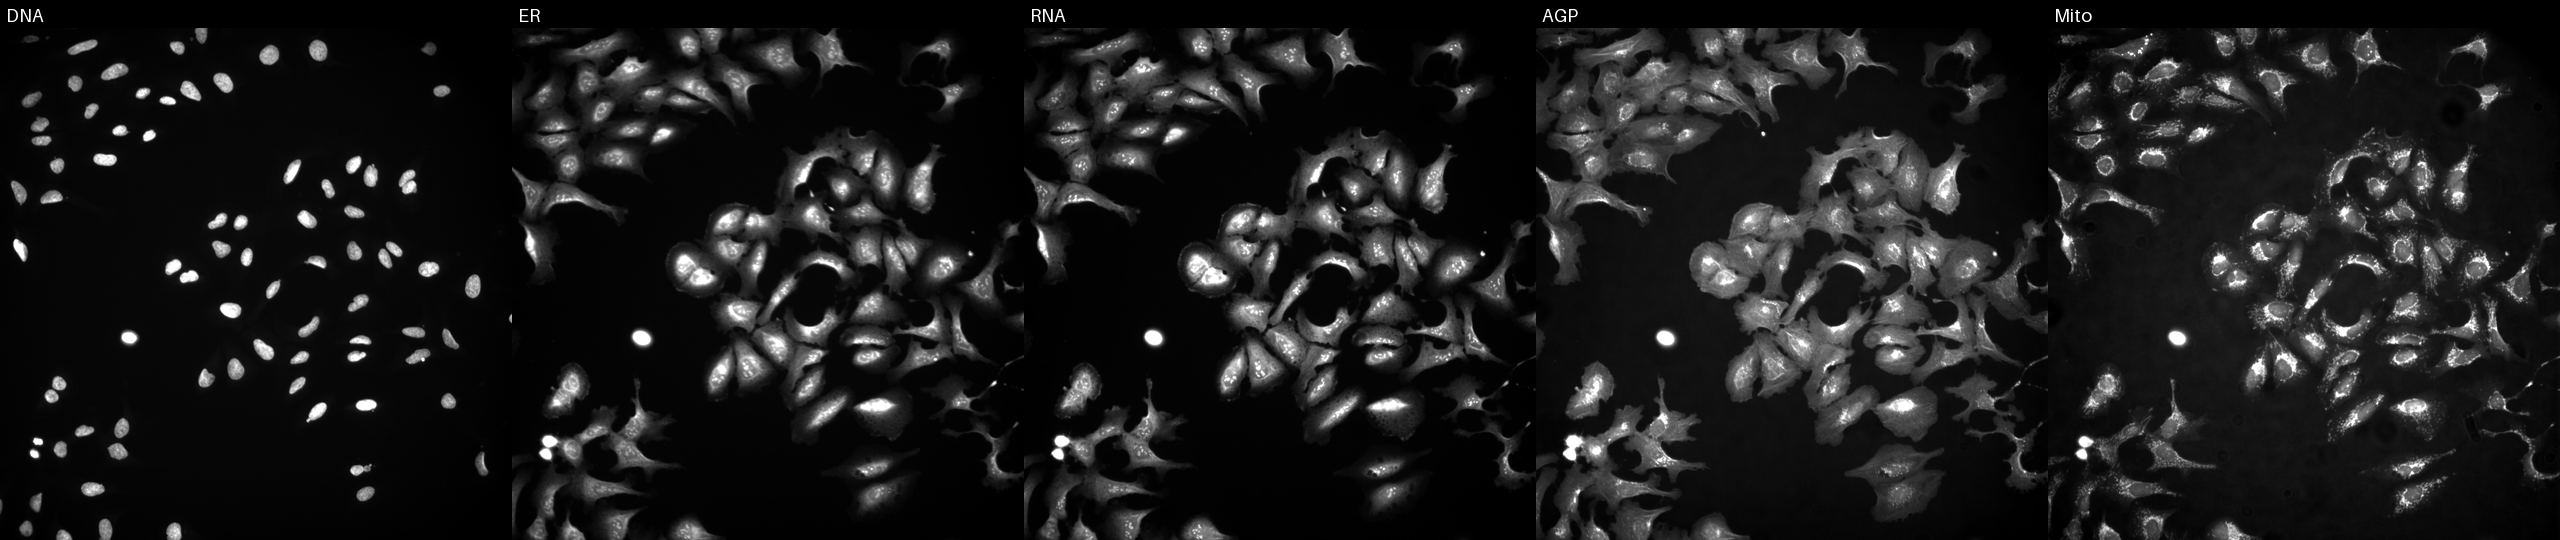
Five-channel Cell Painting image of U2OS cells overexpressing DNAJC19 via ORF transduction. Channels (left→right): Hoechst 33342, concanavalin A, SYTO 14, phalloidin and WGA, MitoTracker.